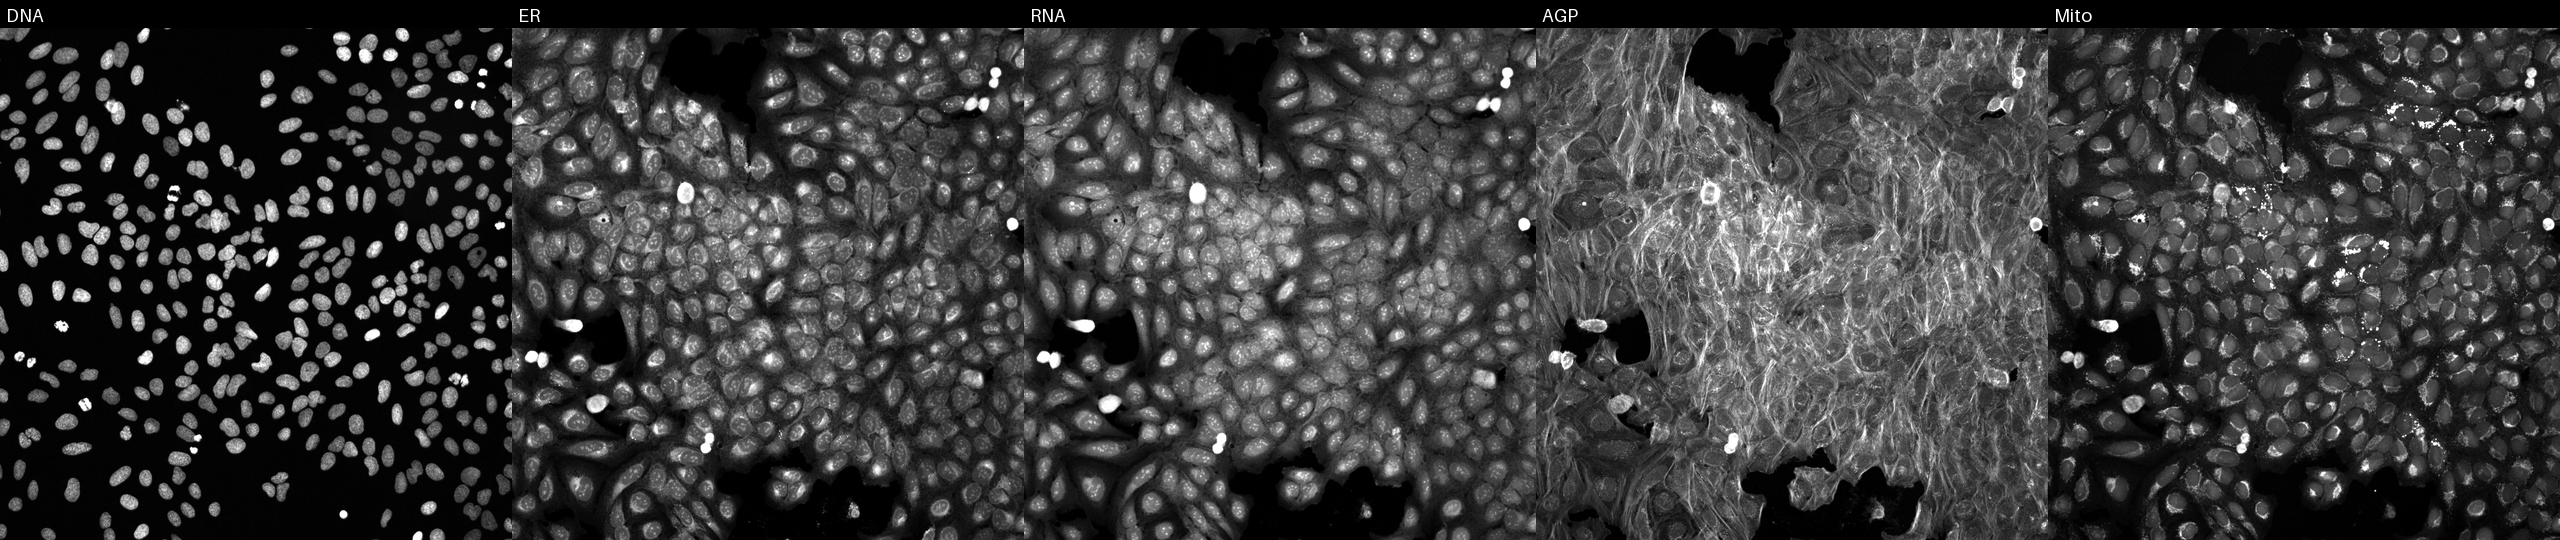
This image strip shows the five Cell Painting channels for a single field of U2OS cells exposed to a small-molecule compound. Channels (left→right): DNA (nuclei); ER (endoplasmic reticulum); RNA (nucleoli and cytoplasmic RNA); AGP (actin cytoskeleton, Golgi, and plasma membrane); Mito (mitochondria). Source 6, plate 110000294901, well L01.